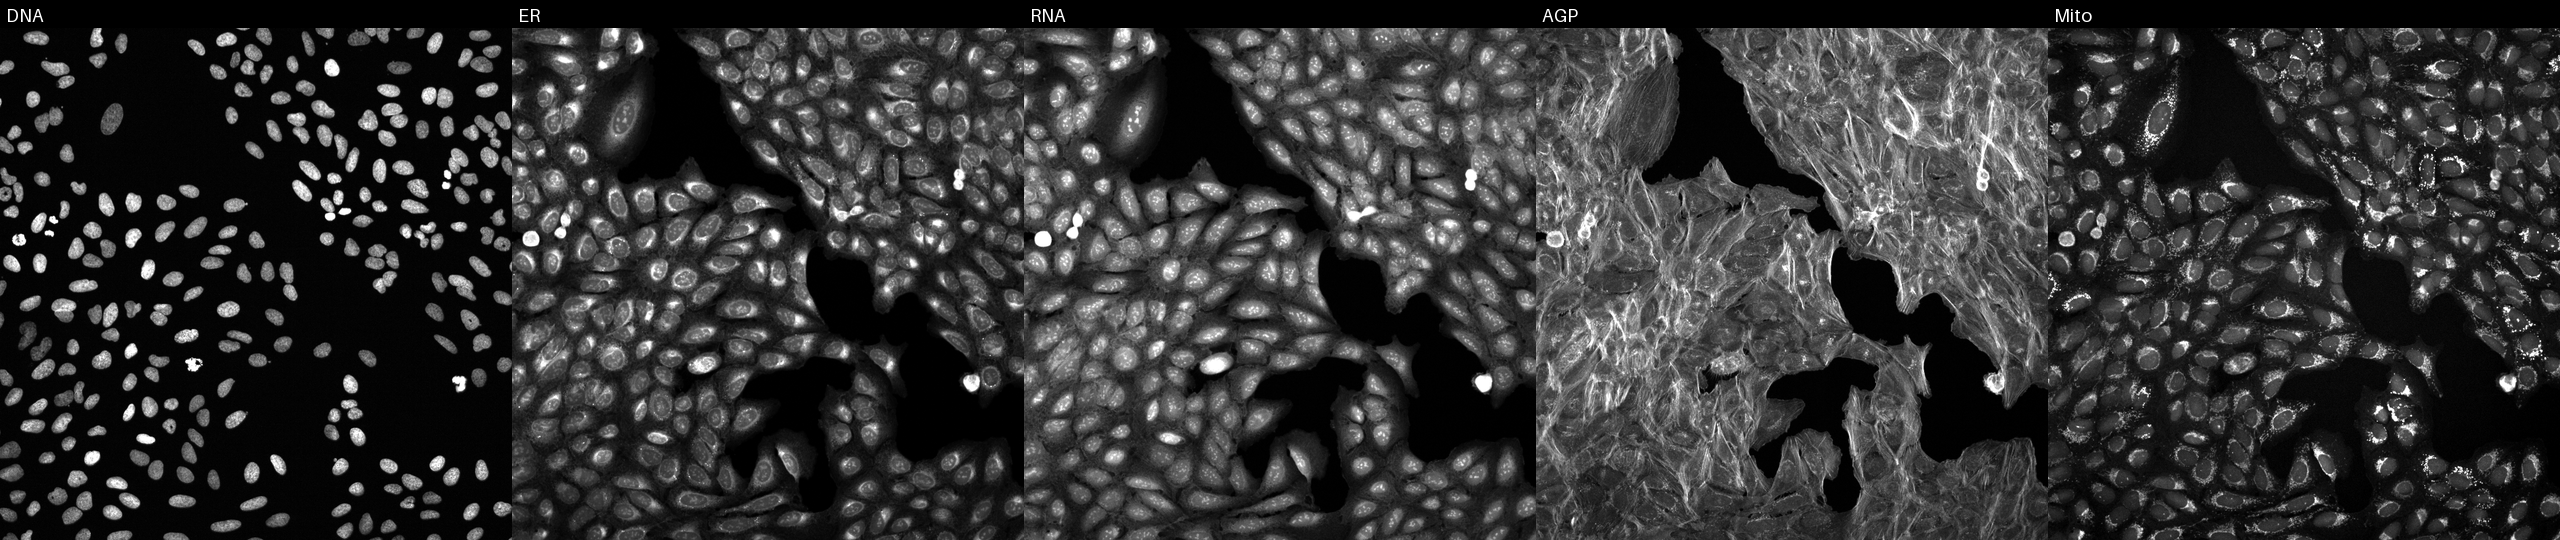
Channels (left→right): Hoechst 33342, concanavalin A, SYTO 14, phalloidin and WGA, MitoTracker. U2OS osteosarcoma cells treated with a small-molecule compound (InChIKey RRGUKTPIGVIEKM-UHFFFAOYSA-N) [SMILES: O=C1CCc2cc(OCCCCc3nnnn3C3CCCCC3)ccc2N1]. Cell Painting assay, JUMP-CP dataset.